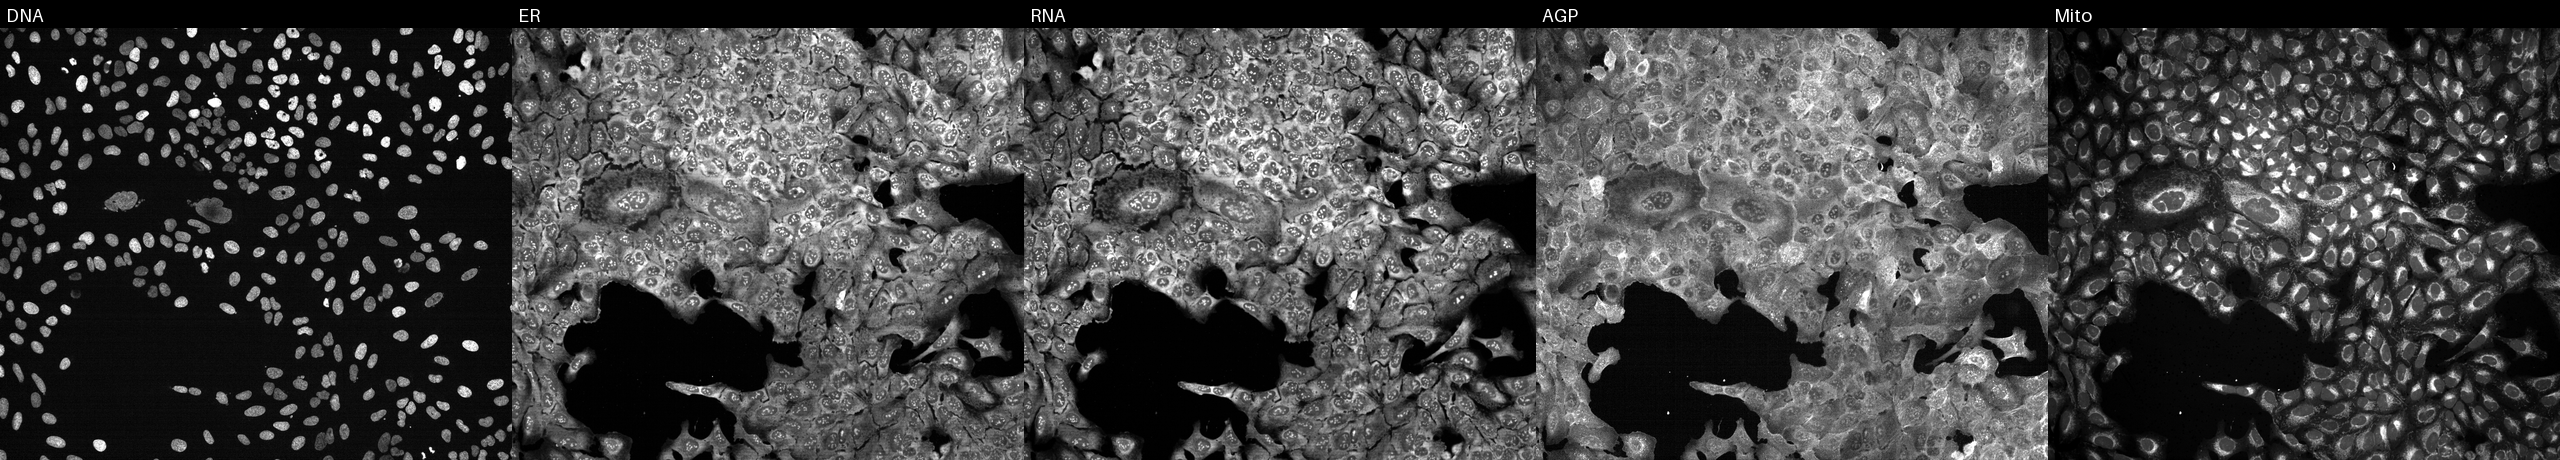
This image strip shows the five Cell Painting channels for a single field of U2OS cells following CRISPR knockout of GPD2. From left to right: Hoechst 33342, concanavalin A, SYTO 14, phalloidin and WGA, MitoTracker.